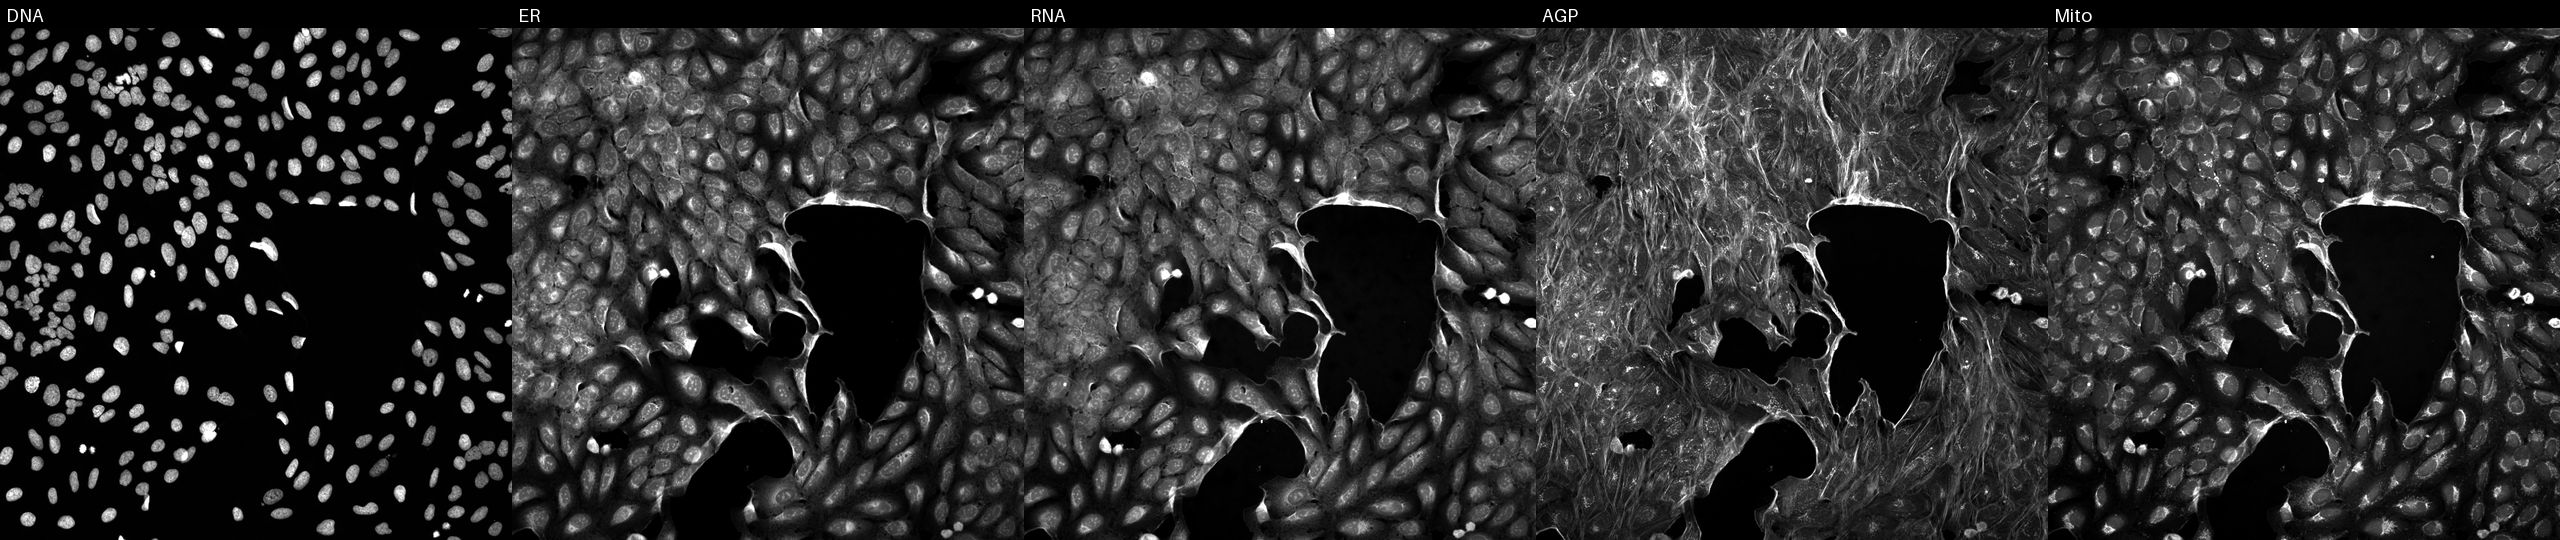
The five panels, left to right, show DNA (nuclei); ER (endoplasmic reticulum); RNA (nucleoli and cytoplasmic RNA); AGP (actin cytoskeleton, Golgi, and plasma membrane); Mito (mitochondria). U2OS osteosarcoma cells exposed to a small-molecule compound (InChIKey NYNZQNWKBKUAII-UHFFFAOYSA-N) (JUMP id JCP2022_062184). Cell Painting assay, JUMP-CP dataset. Source 5, plate ACPJUM032, well O21.